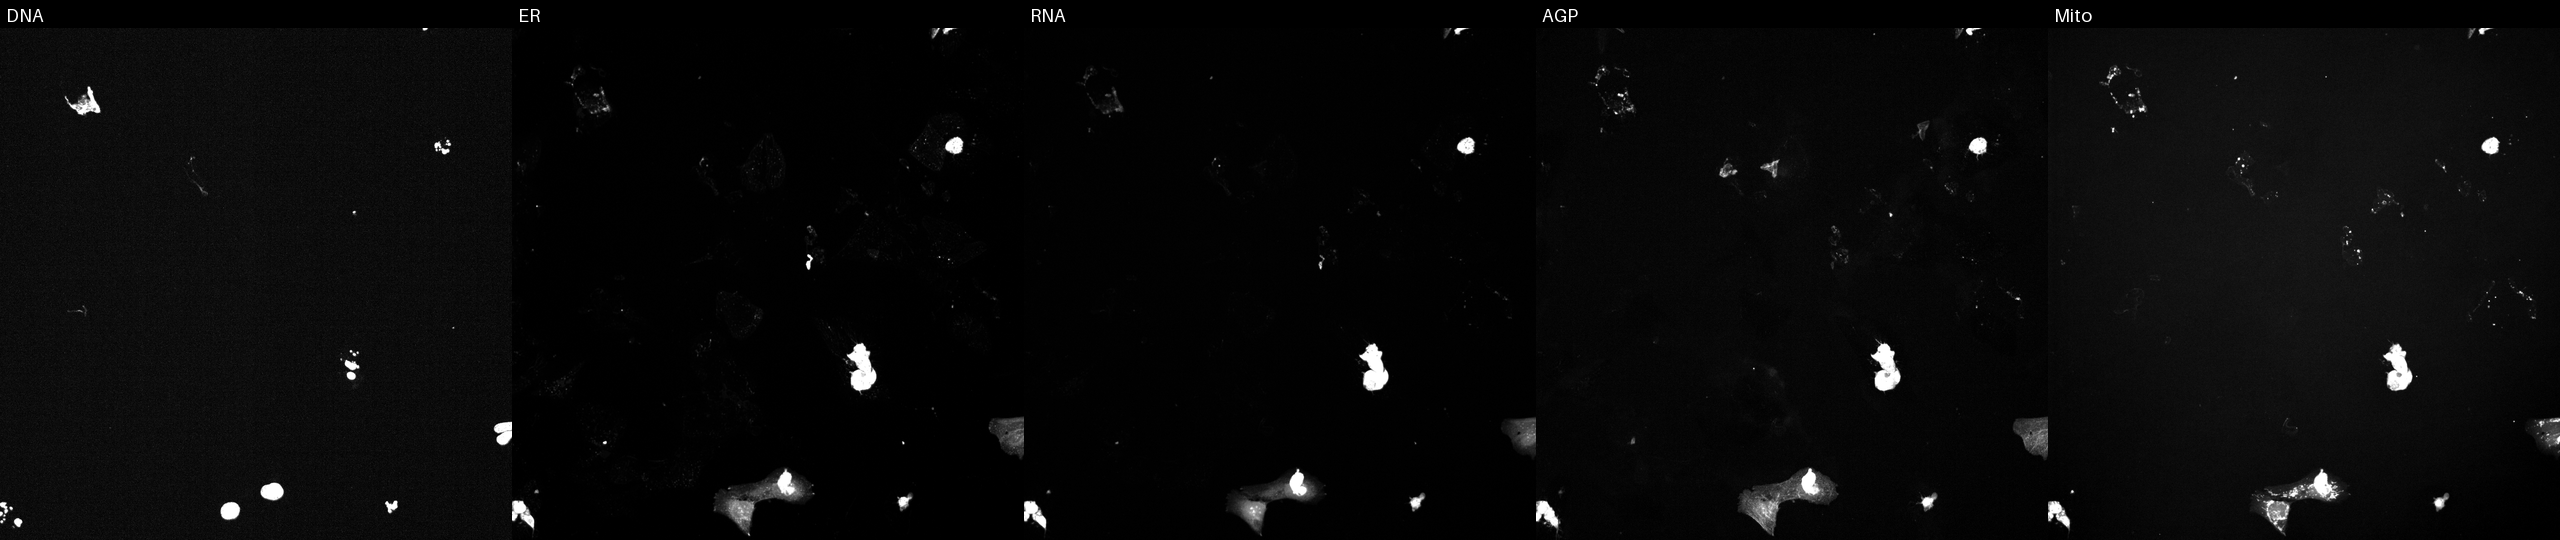
JUMP Cell Painting — TARGET2 plate. U2OS cells treated with a small-molecule compound (InChIKey HGMSUJCQIUFZBJ-UHFFFAOYSA-N). The five panels, left to right, show Hoechst 33342, concanavalin A, SYTO 14, phalloidin and WGA, MitoTracker. Source 6, plate 110000294901, well B24.